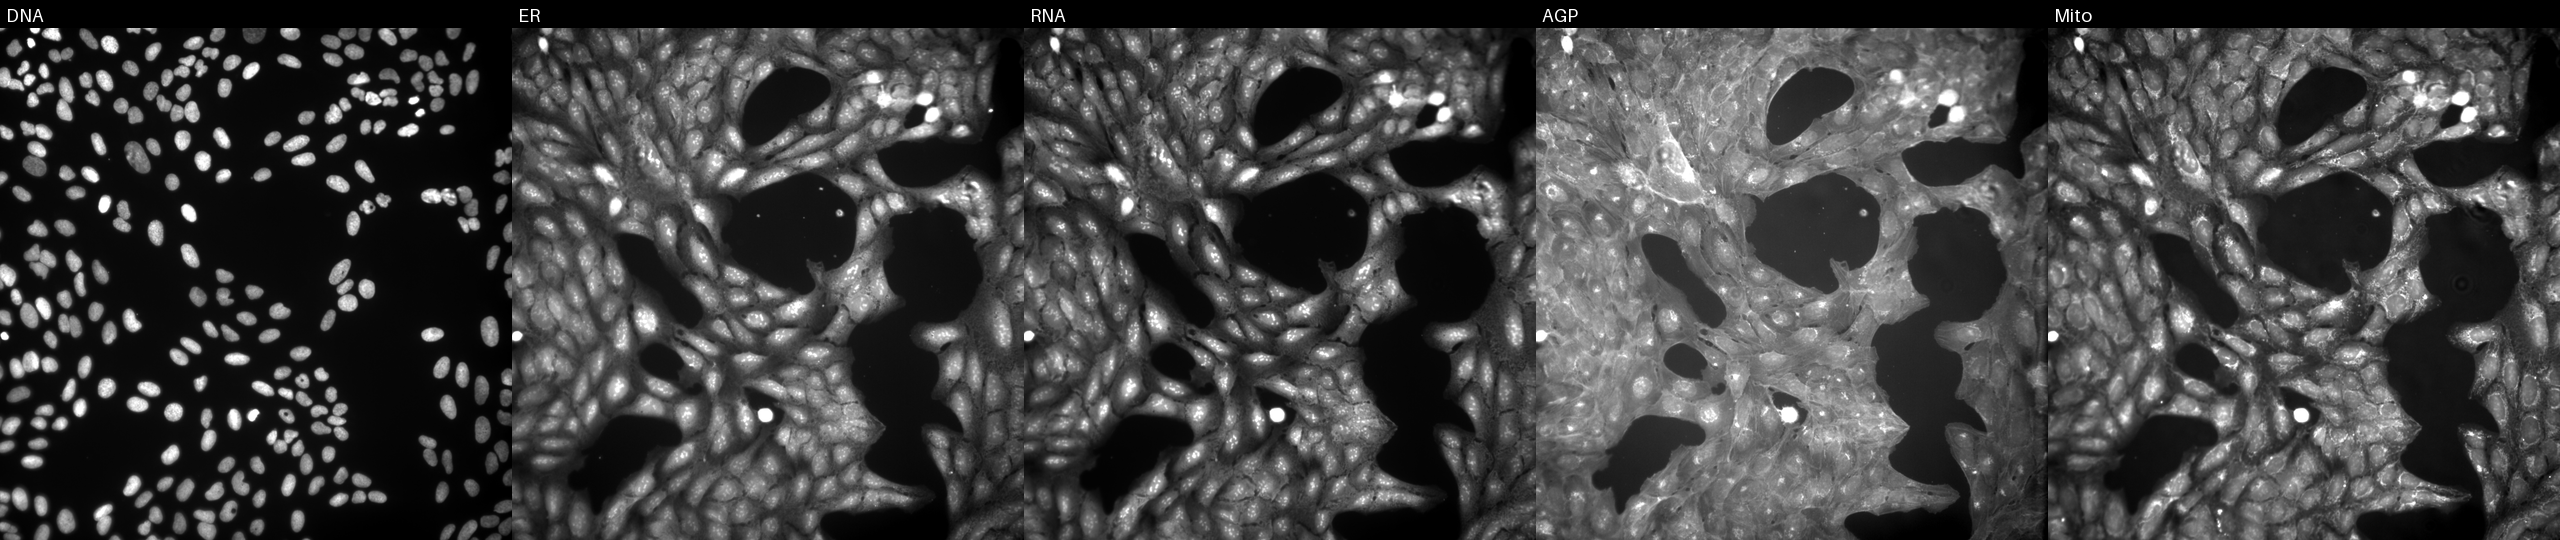
This image strip shows the five Cell Painting channels for a single field of U2OS cells exposed to the positive-control compound dexamethasone. Channels (left→right): DNA (nuclei); ER (endoplasmic reticulum); RNA (nucleoli and cytoplasmic RNA); AGP (actin cytoskeleton, Golgi, and plasma membrane); Mito (mitochondria).